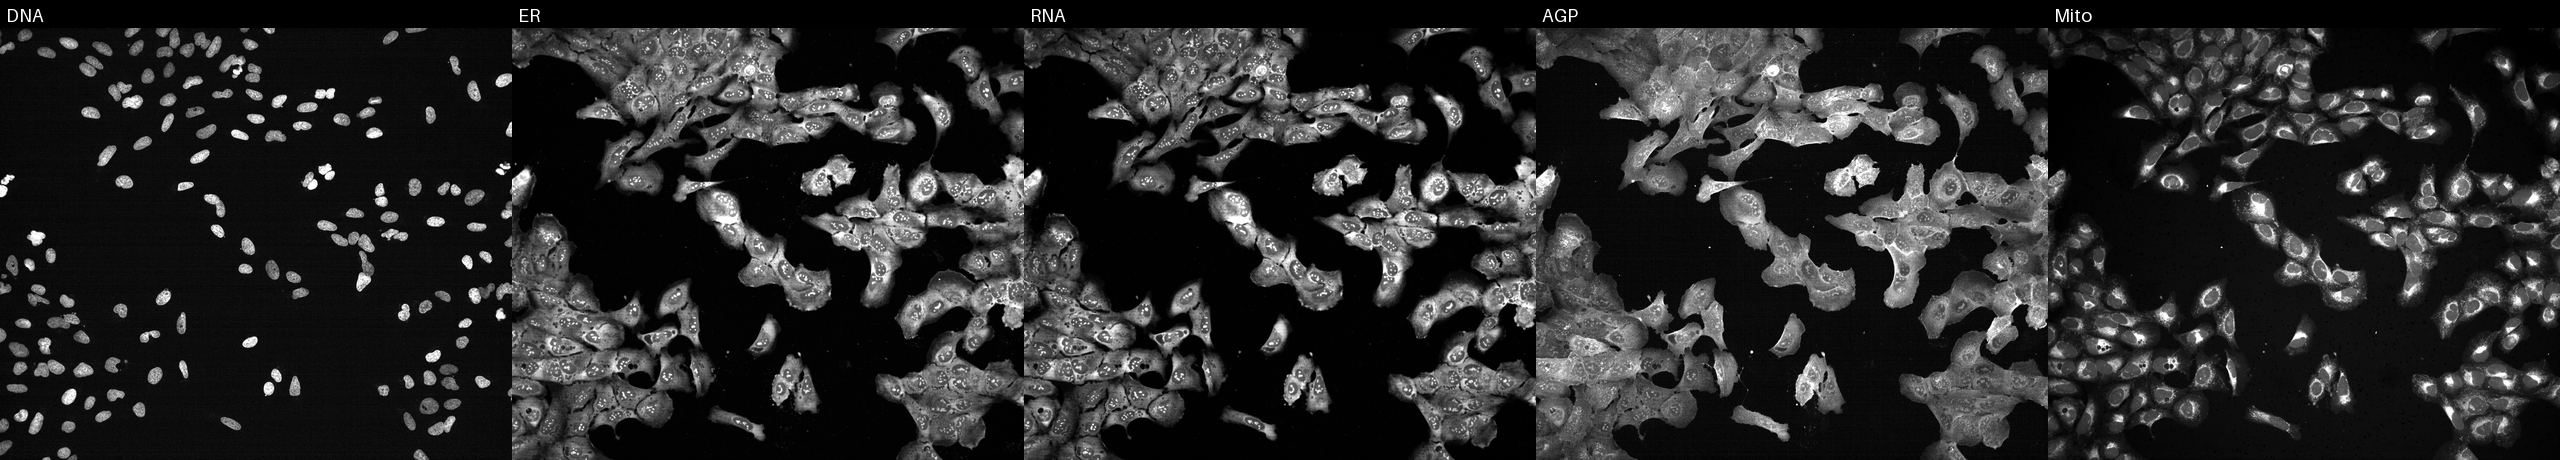
JUMP Cell Painting — CRISPR plate. U2OS cells with DDX41 knocked out by CRISPR (JUMP id JCP2022_801739). Channels (left→right): Hoechst 33342, concanavalin A, SYTO 14, phalloidin and WGA, MitoTracker.